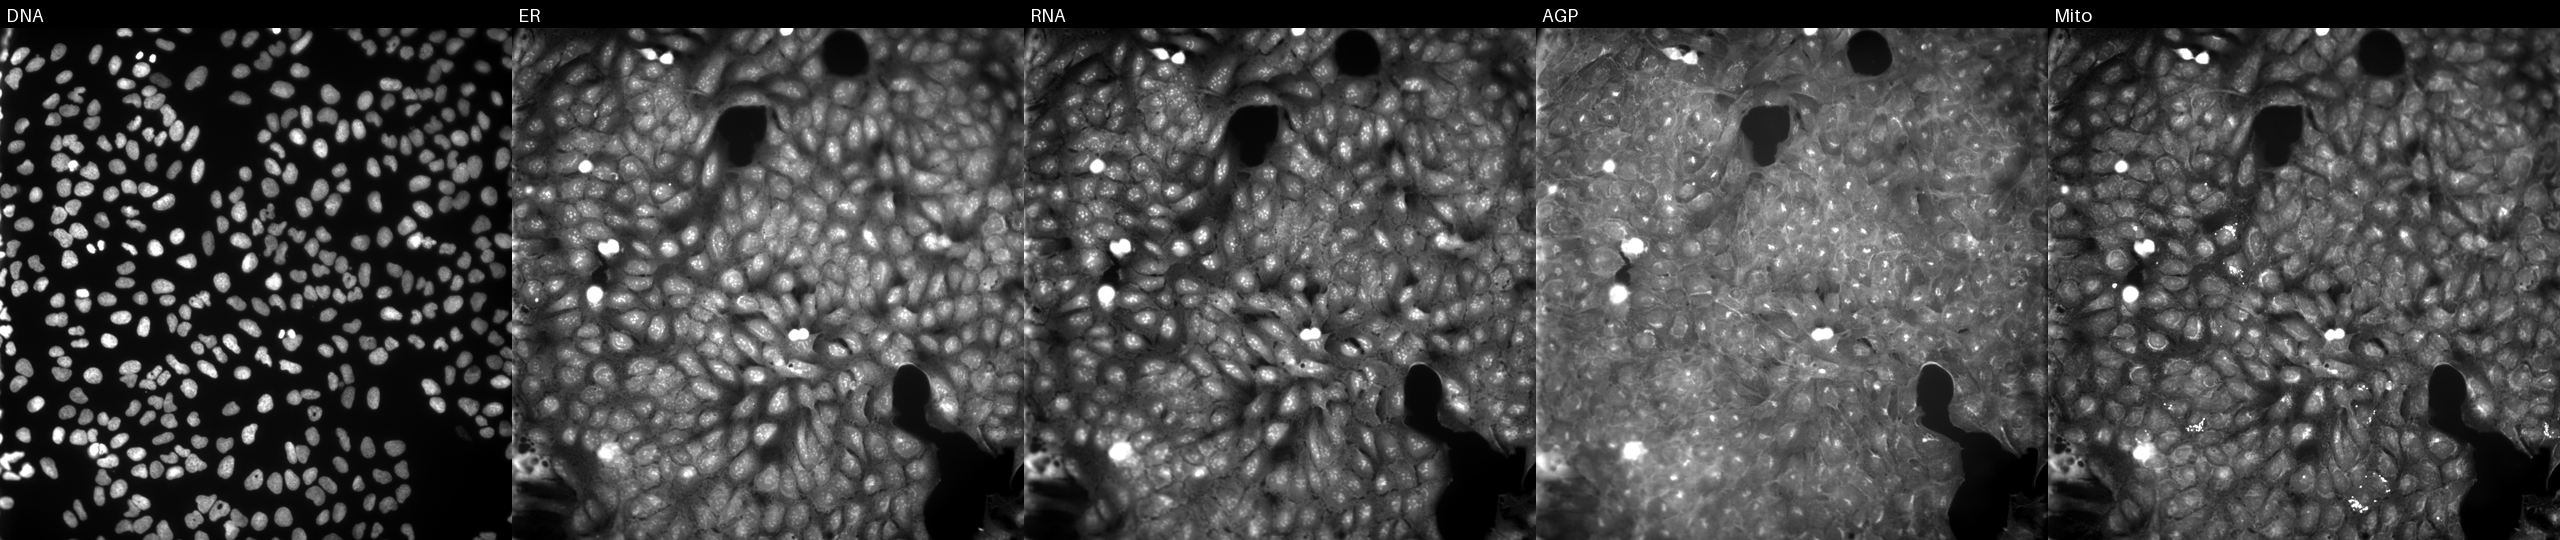
High-content fluorescence microscopy (Cell Painting). Cell line: U2OS. Perturbation: perturbed with a small-molecule compound (InChIKey XQKMPHXYQPKYKC-UHFFFAOYSA-N) [SMILES: COc1ccc(CCNC(=O)C(=O)N=c2[nH]ccs2)cc1OC] (JUMP id JCP2022_105344). Channels (left→right): Hoechst 33342, concanavalin A, SYTO 14, phalloidin and WGA, MitoTracker. Source 9, plate GR00003381, well Y08.